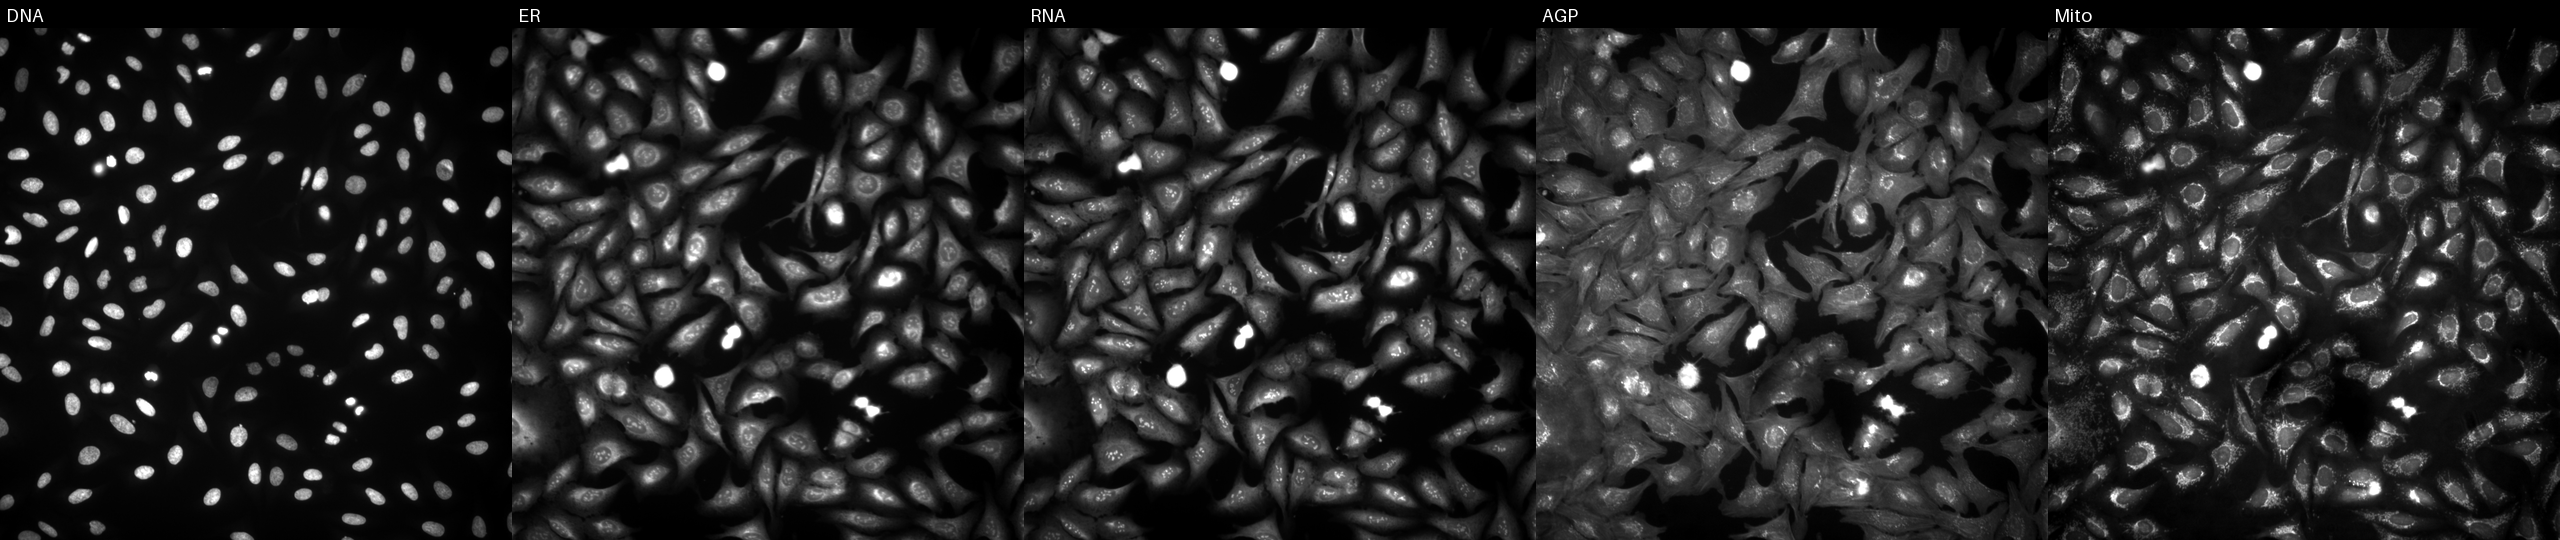
JUMP Cell Painting — ORF plate. U2OS cells expressing BFP (ORF negative control) (JUMP id JCP2022_915128). From left to right: DNA (nuclei); ER (endoplasmic reticulum); RNA (nucleoli and cytoplasmic RNA); AGP (actin cytoskeleton, Golgi, and plasma membrane); Mito (mitochondria). Source 4, plate BR00124790, well C10.